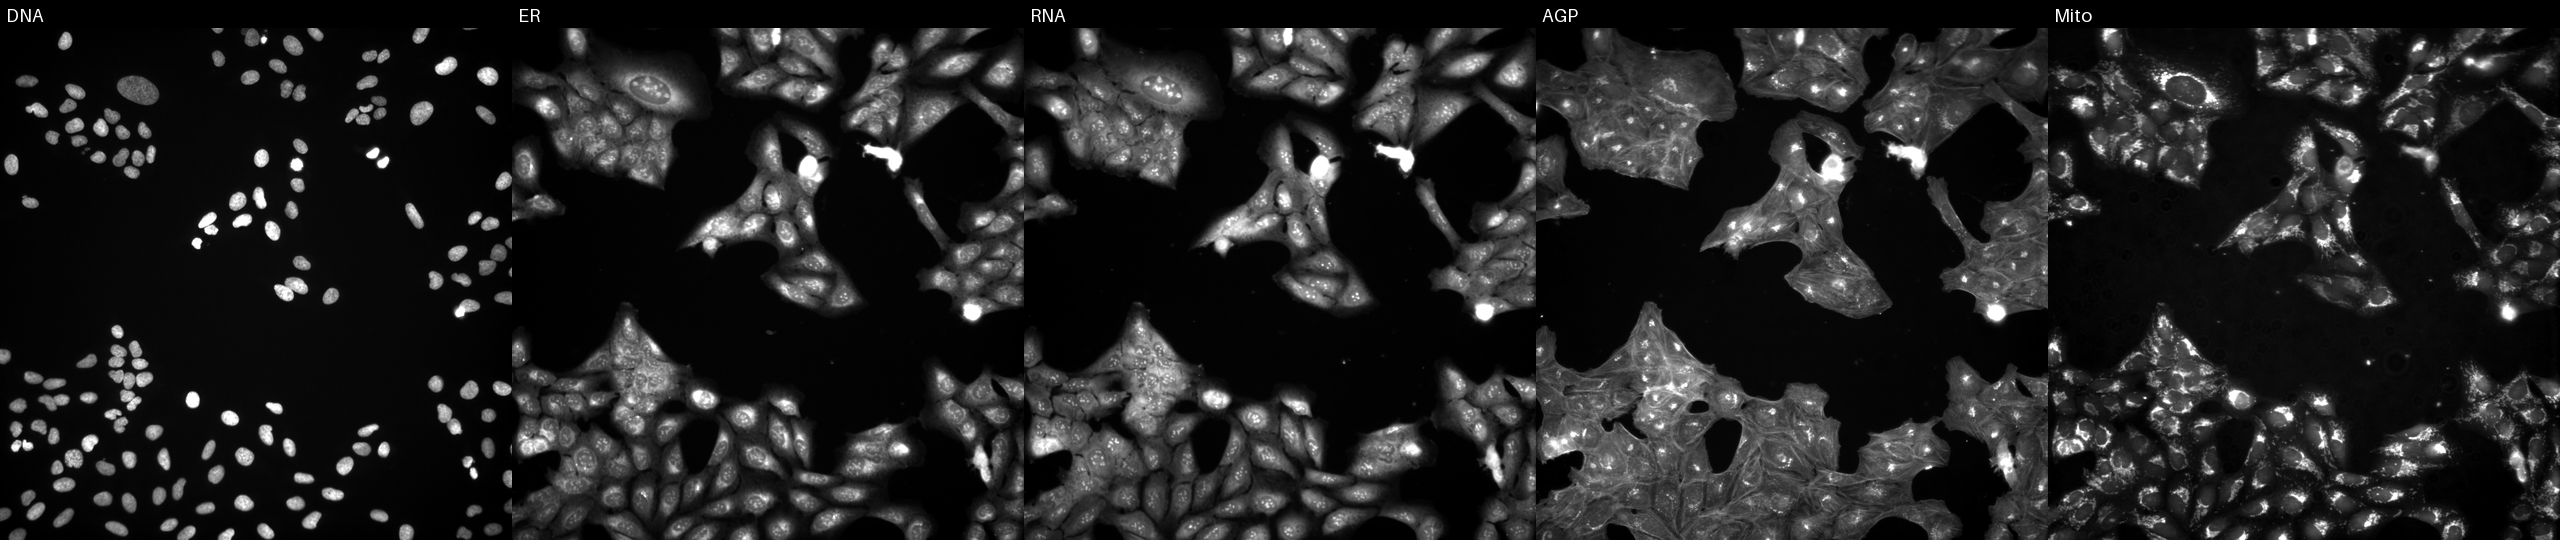
Five-channel Cell Painting image of U2OS cells exposed to a small-molecule compound (JUMP id JCP2022_106828). Panels show, left to right, Hoechst 33342, concanavalin A, SYTO 14, phalloidin and WGA, MitoTracker.